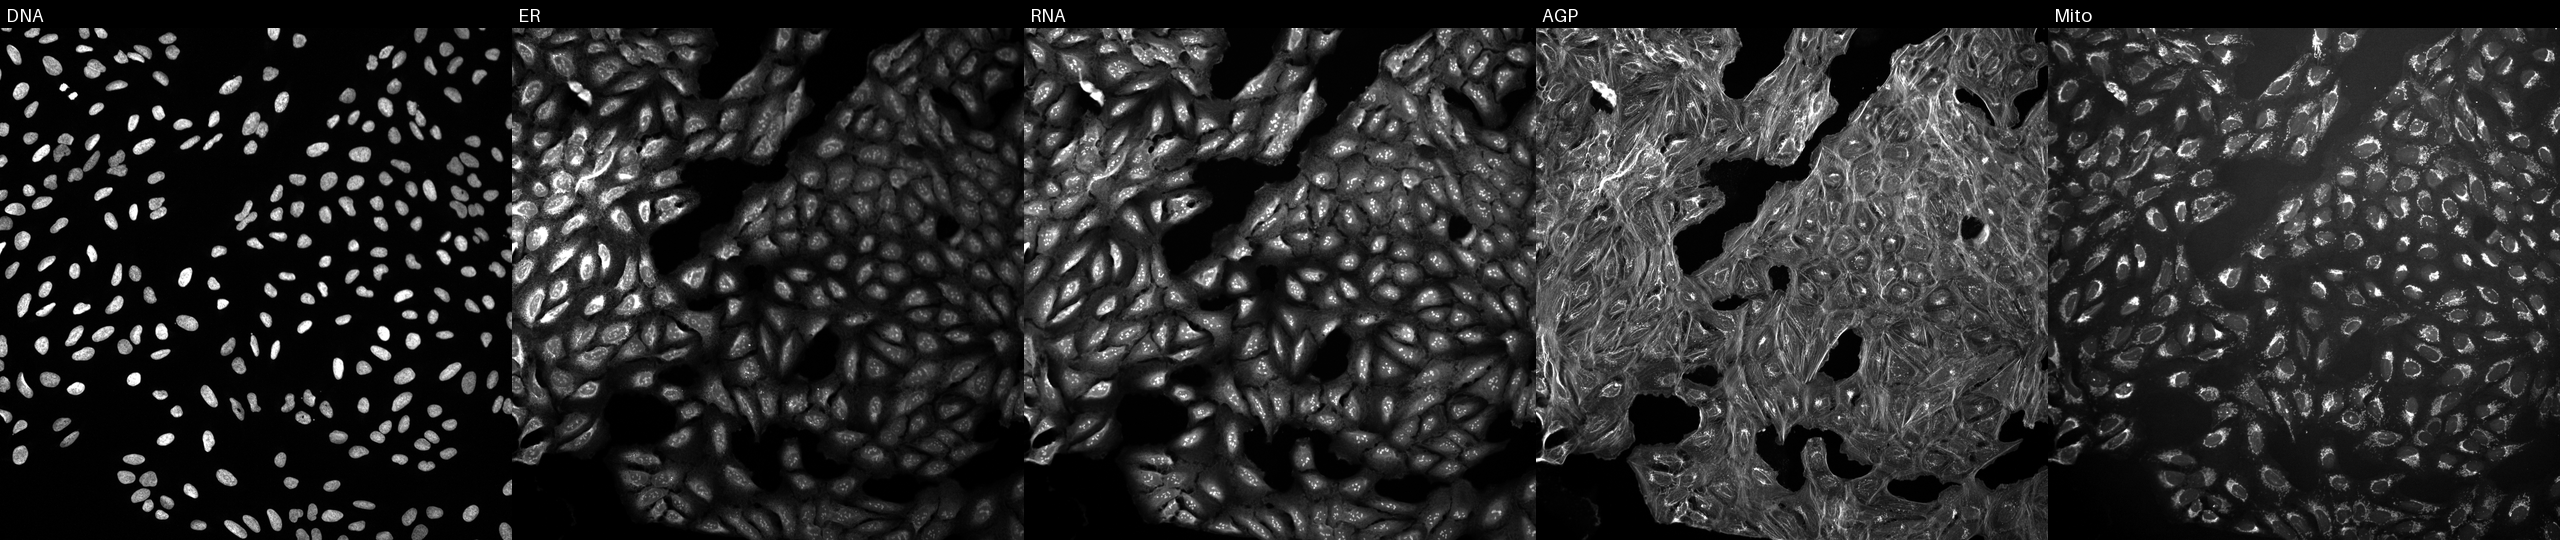
This image strip shows the five Cell Painting channels for a single field of U2OS cells treated with a small-molecule compound (InChIKey SQMWSBKSHWARHU-UHFFFAOYSA-N) (JUMP id JCP2022_084963). The five panels, left to right, show DNA (nuclei); ER (endoplasmic reticulum); RNA (nucleoli and cytoplasmic RNA); AGP (actin cytoskeleton, Golgi, and plasma membrane); Mito (mitochondria).